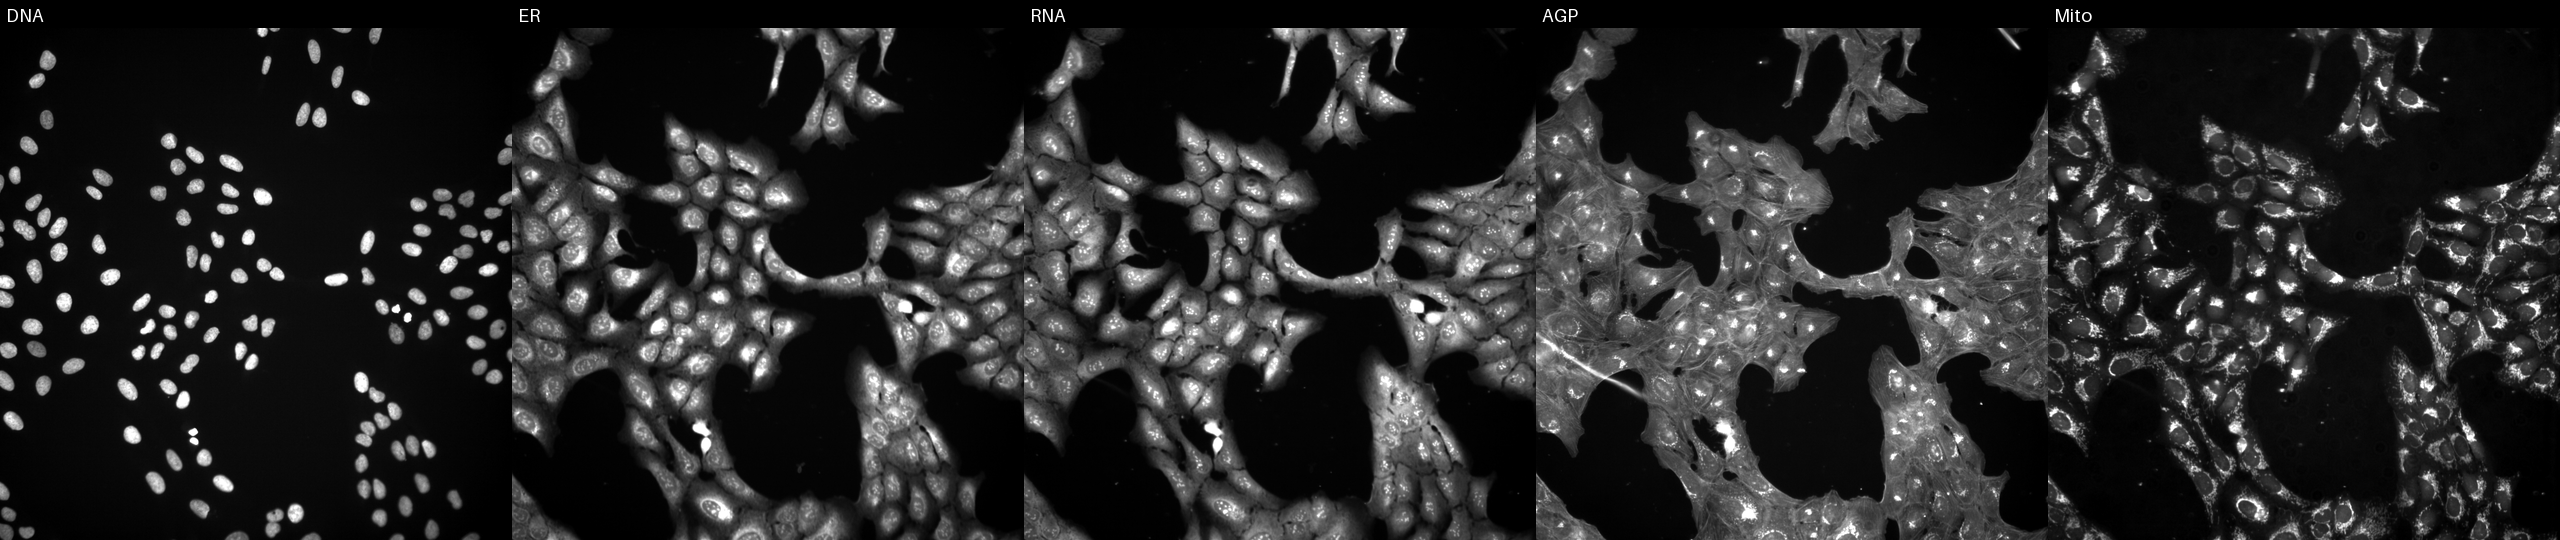
JUMP Cell Painting — COMPOUND plate. U2OS cells treated with a small-molecule compound (InChIKey JVDUQSGRSQBETL-UHFFFAOYSA-N) [SMILES: CCc1ccccc1NC(=O)c1cnc2n(c1=O)CCS2] (JUMP id JCP2022_042338). The five panels, left to right, show Hoechst 33342, concanavalin A, SYTO 14, phalloidin and WGA, MitoTracker. Source 3, plate BR5867a3, well C13.